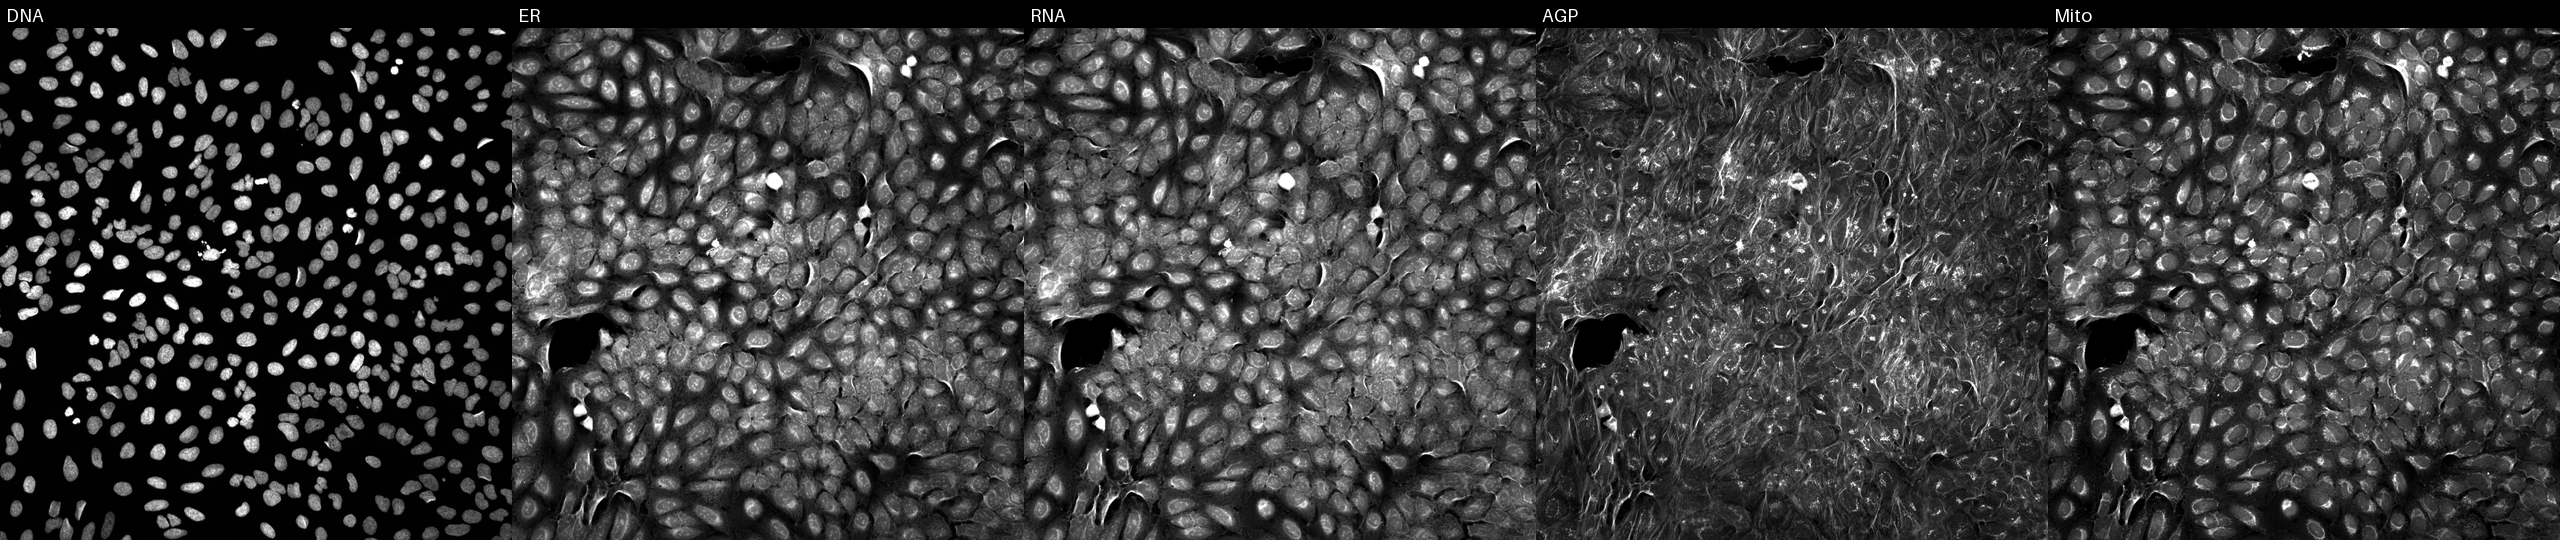
Five-channel Cell Painting image of U2OS cells treated with a small-molecule compound (InChIKey GZHOJNKOMTZAMZ-UHFFFAOYSA-N) [SMILES: NC(=O)c1cc(OC2CCN(Cc3ccc(Cl)cn3)CC2)ccn1]. Panels show, left to right, Hoechst 33342, concanavalin A, SYTO 14, phalloidin and WGA, MitoTracker.